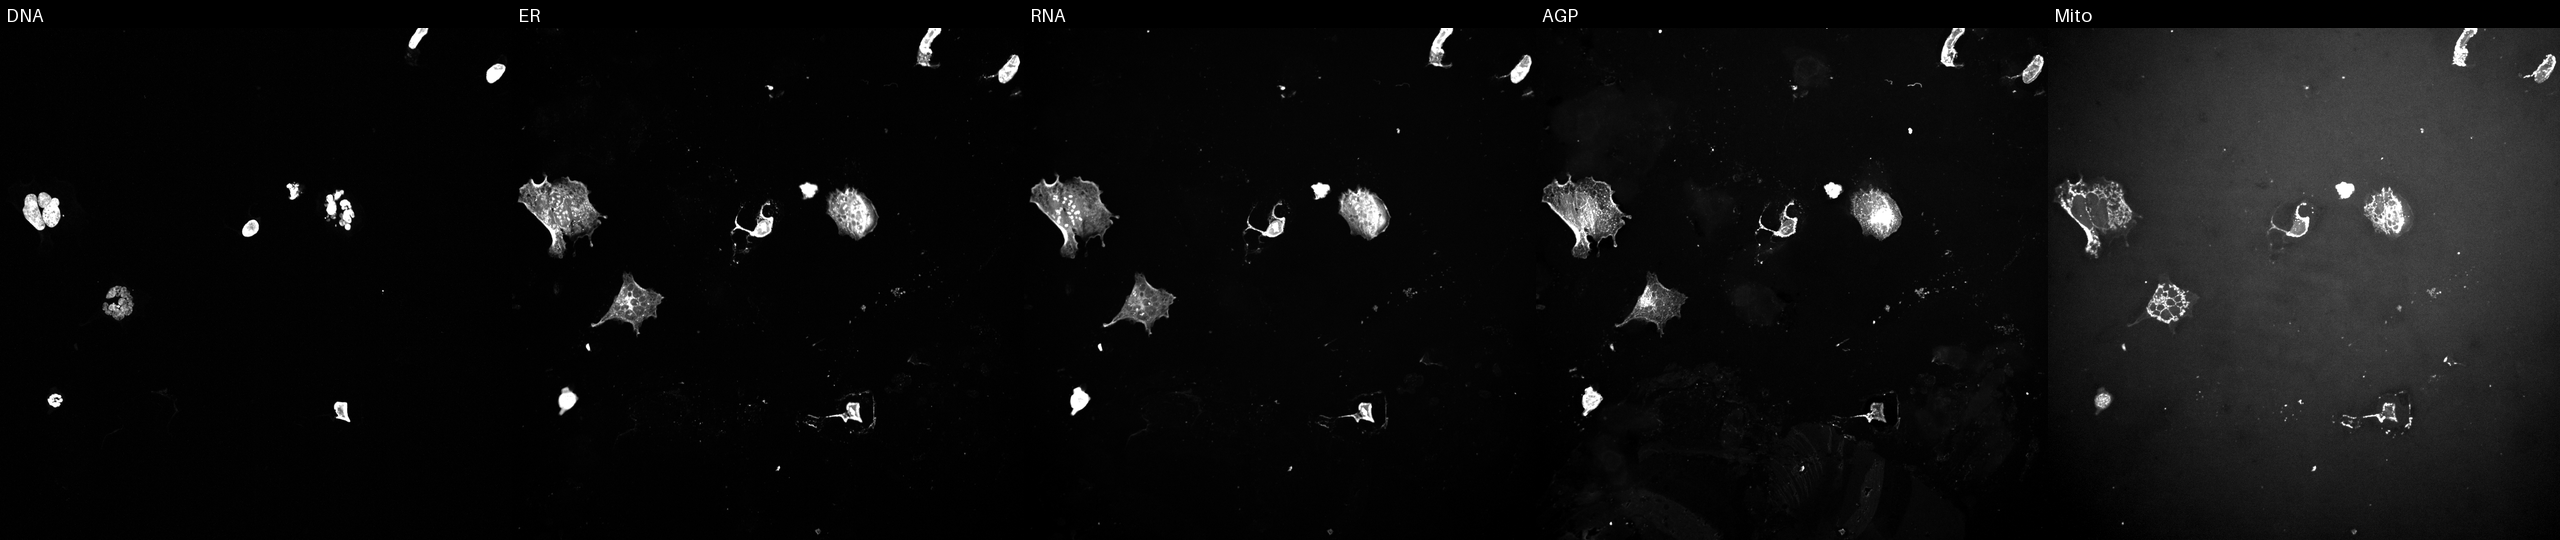
U2OS cells, Cell Painting assay, exposed to a small-molecule compound (InChIKey VSVFLGPUZJTBSD-UHFFFAOYSA-N) (JUMP id JCP2022_096054). Panels show, left to right, Hoechst 33342, concanavalin A, SYTO 14, phalloidin and WGA, MitoTracker. Each panel is percentile-stretched 16-bit fluorescence. Source 10, plate Dest210803-153958, well D02.